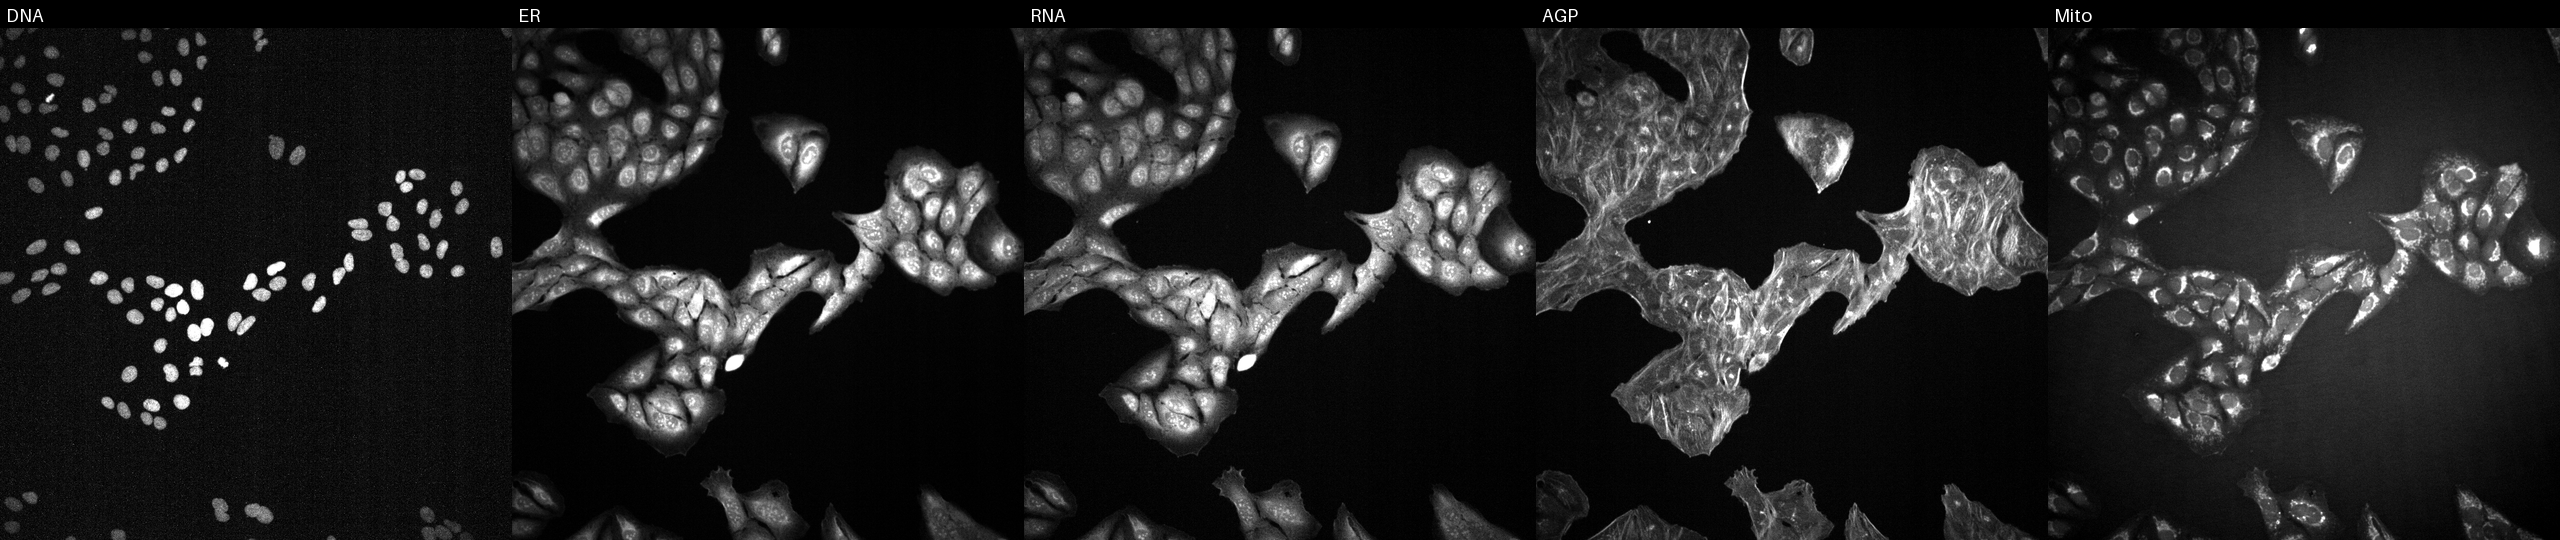
Channels (left→right): DNA (nuclei); ER (endoplasmic reticulum); RNA (nucleoli and cytoplasmic RNA); AGP (actin cytoskeleton, Golgi, and plasma membrane); Mito (mitochondria). U2OS osteosarcoma cells perturbed with a small-molecule compound (InChIKey NUKYPUAOHBNCPY-UHFFFAOYSA-N) [SMILES: N=c1cc[nH]cc1] (JUMP id JCP2022_061437). Cell Painting assay, JUMP-CP dataset.